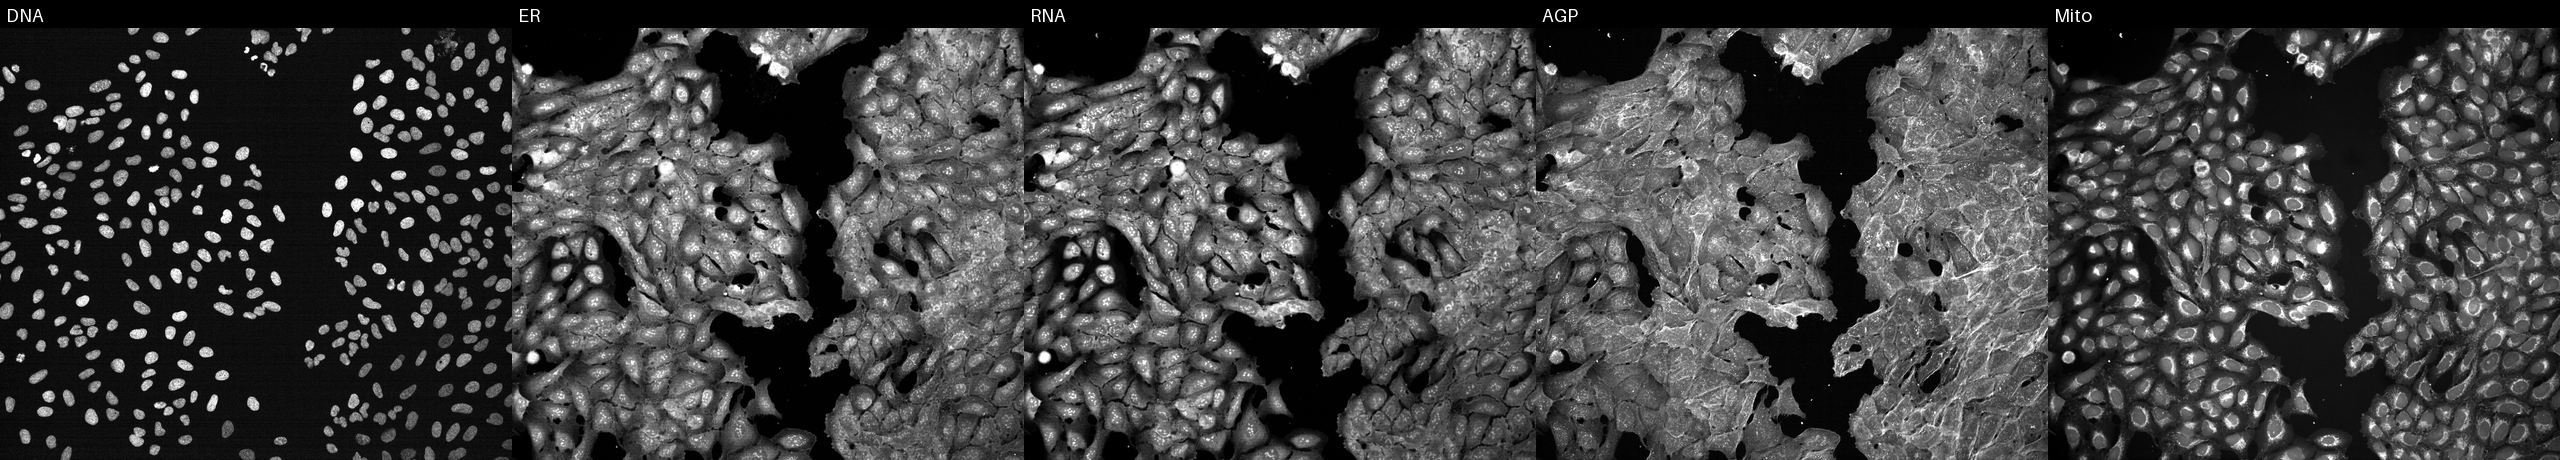
This image strip shows the five Cell Painting channels for a single field of U2OS cells exposed to a small-molecule compound (InChIKey XNOPRXBHLZRZKH-UHFFFAOYSA-N). From left to right: Hoechst 33342, concanavalin A, SYTO 14, phalloidin and WGA, MitoTracker. Source 7, plate CP3-SC1-25, well D21.